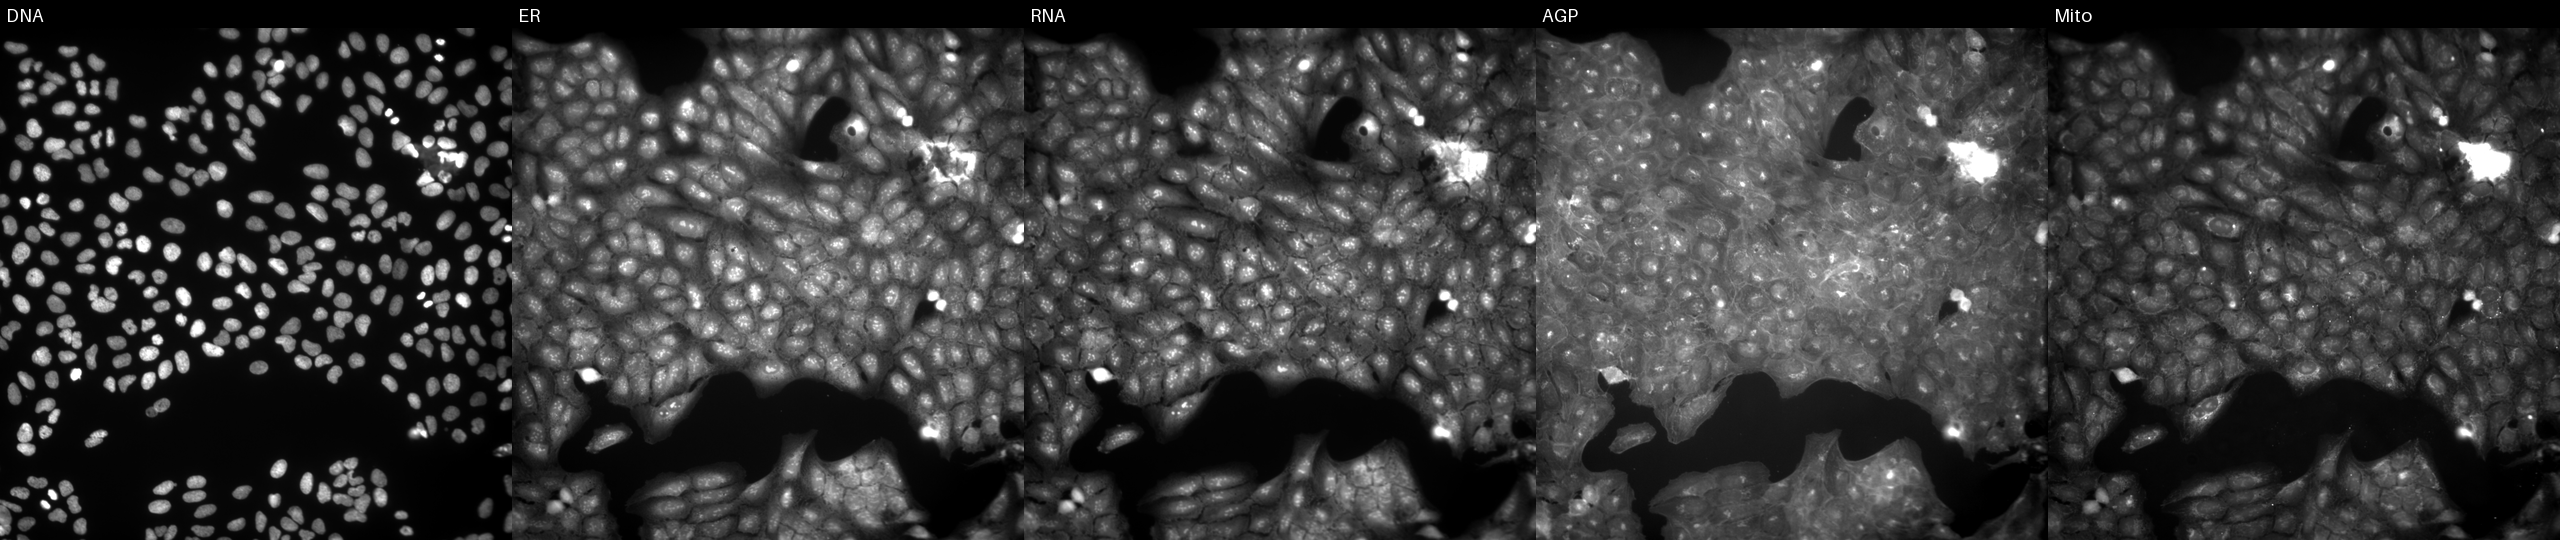
JUMP Cell Painting — COMPOUND plate. U2OS cells perturbed with a small-molecule compound (InChIKey IBKIMYVMLAEQOM-UHFFFAOYSA-N). The five panels, left to right, show DNA, ER, RNA, AGP, and Mito. Source 9, plate GR00003381, well AD27.